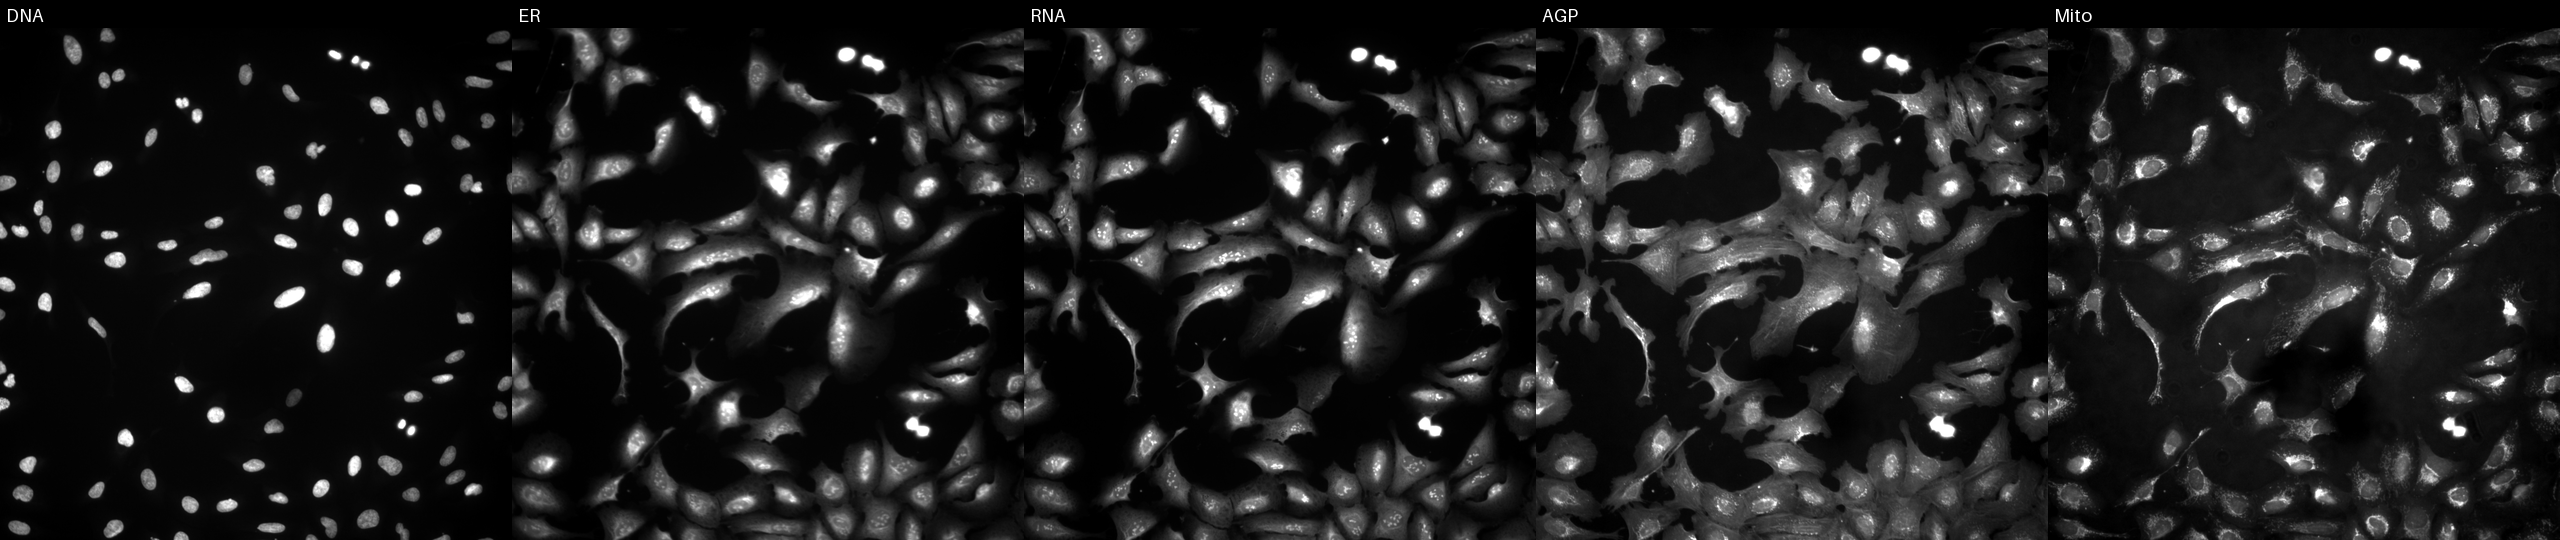
This image strip shows the five Cell Painting channels for a single field of U2OS cells transduced with an ORF construct for PGC (JUMP id JCP2022_910280). The five panels, left to right, show DNA, ER, RNA, AGP, and Mito. Source 4, plate BR00124790, well K01.